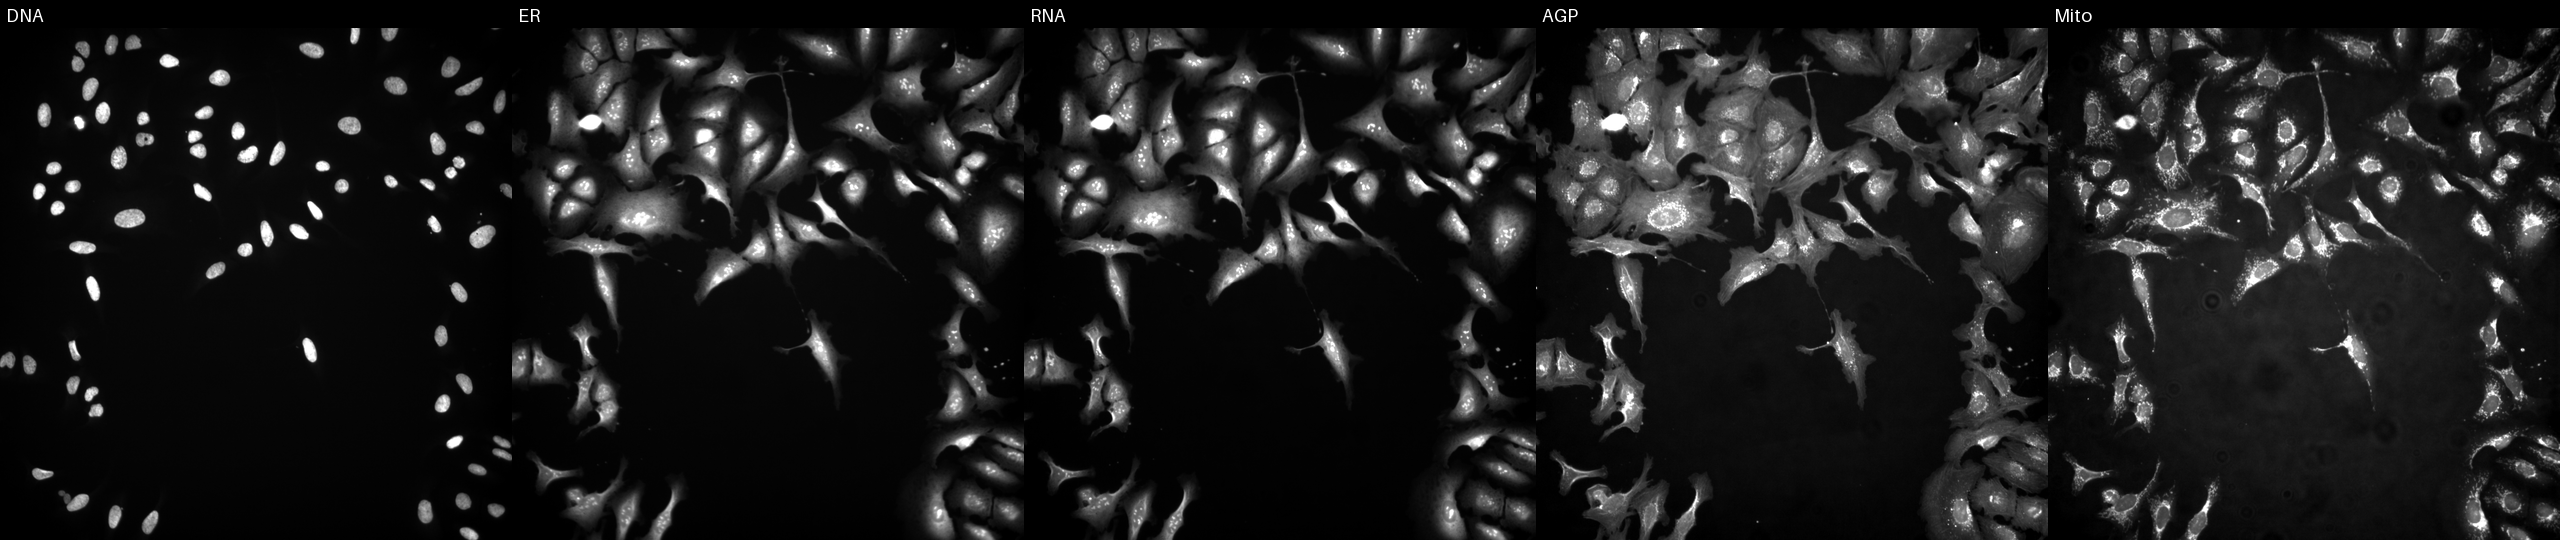
This image strip shows the five Cell Painting channels for a single field of U2OS cells expressing HcRed (ORF negative control) (JUMP id JCP2022_915129). From left to right: Hoechst 33342, concanavalin A, SYTO 14, phalloidin and WGA, MitoTracker. Source 4, plate BR00117035, well A04.